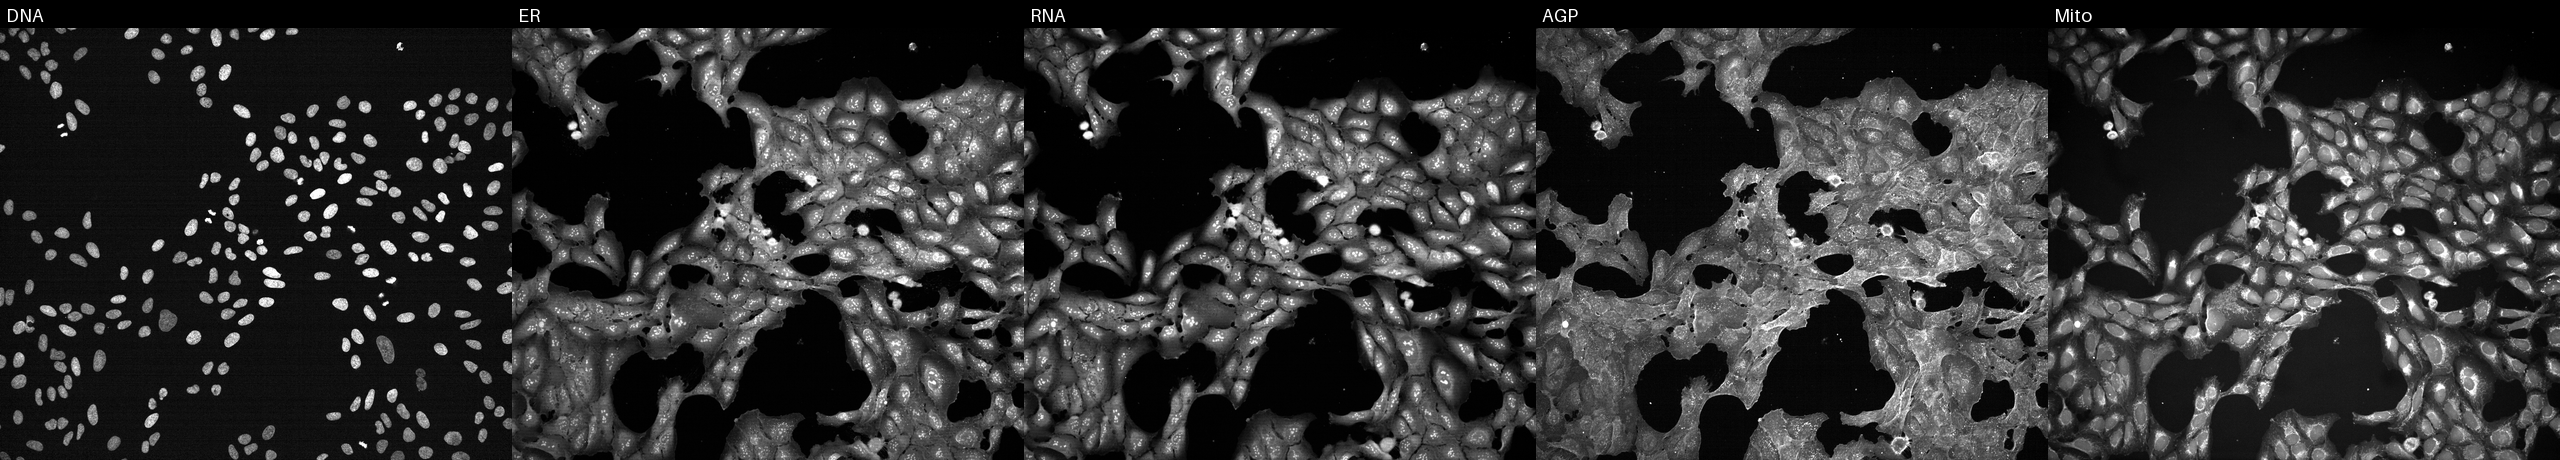
Five-channel Cell Painting image of U2OS cells exposed to a small-molecule compound (InChIKey NQDJXKOVJZTUJA-UHFFFAOYSA-N). Panels show, left to right, Hoechst 33342, concanavalin A, SYTO 14, phalloidin and WGA, MitoTracker. Source 7, plate CP2-SC1-25, well A19.